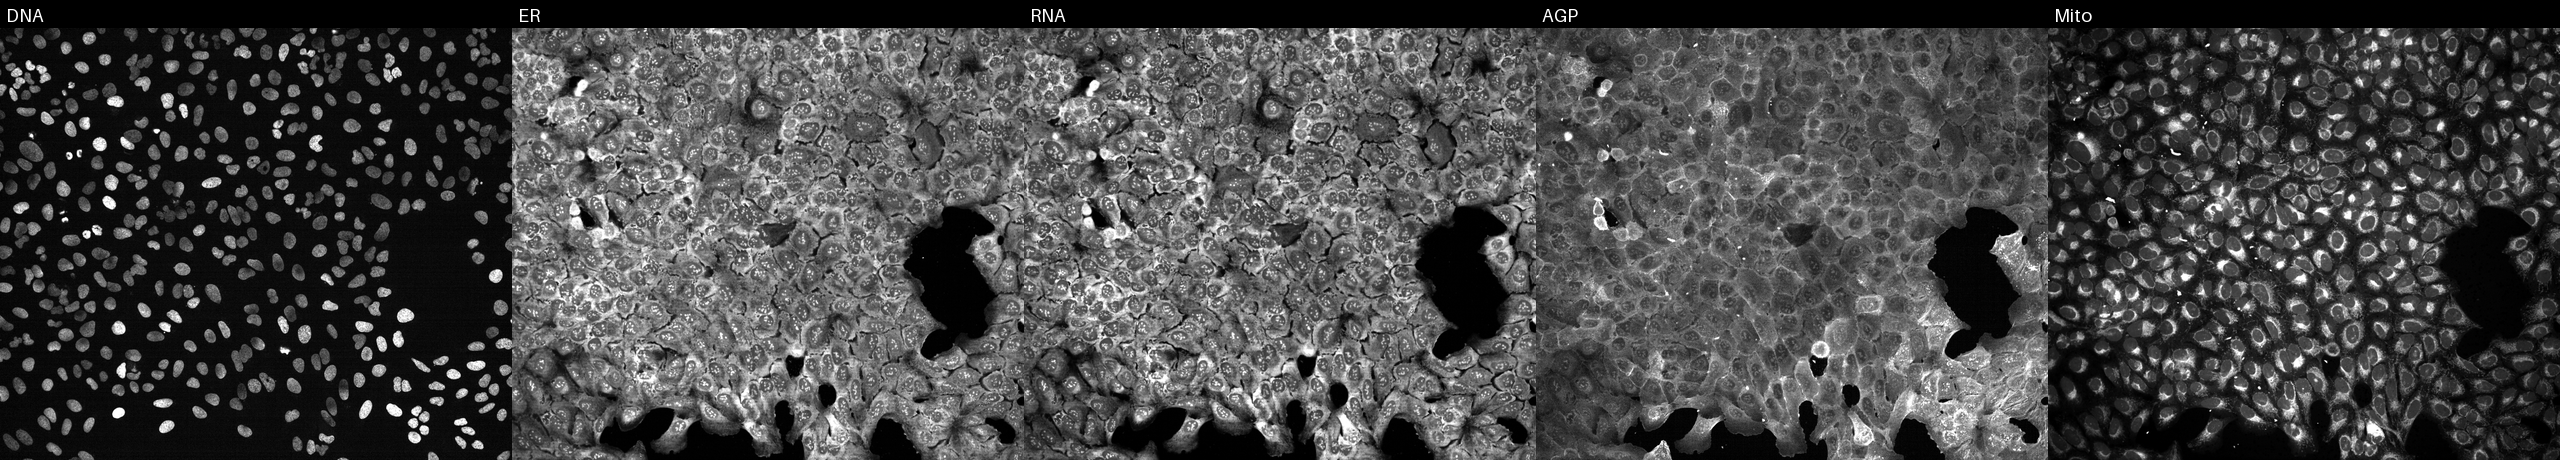
JUMP Cell Painting — CRISPR plate. U2OS cells with SLCO2B1 knocked out by CRISPR (JUMP id JCP2022_806606). Panels show, left to right, DNA, ER, RNA, AGP, and Mito.